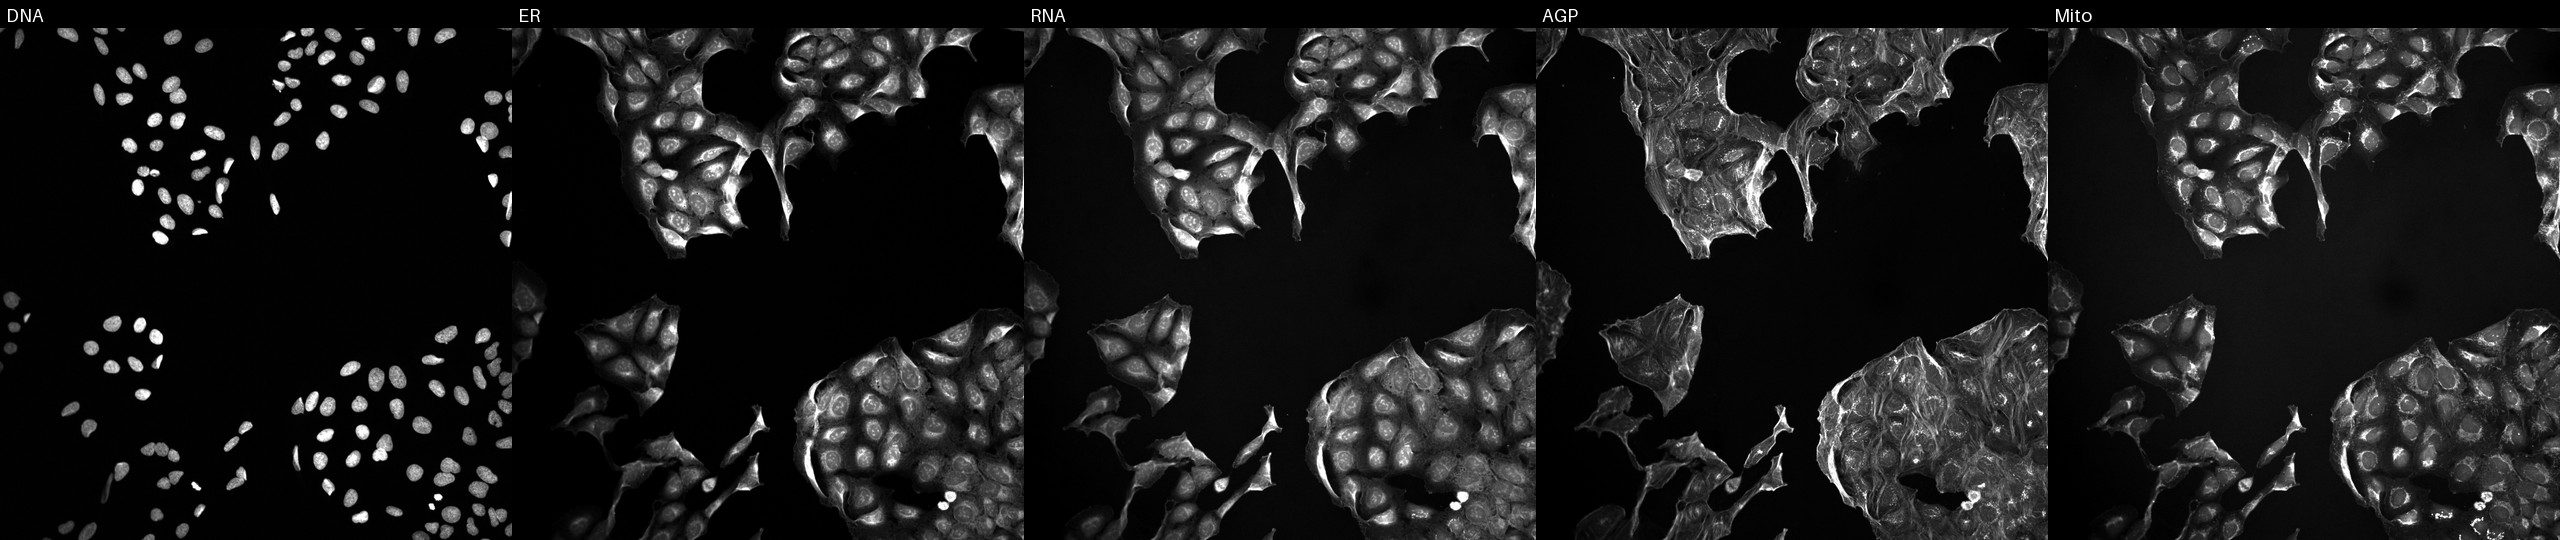
U2OS cells, Cell Painting assay, treated with quinidine (positive-control compound) (JUMP id JCP2022_050797). Panels show, left to right, Hoechst 33342, concanavalin A, SYTO 14, phalloidin and WGA, MitoTracker. Each panel is percentile-stretched 16-bit fluorescence. Source 5, plate ACPJUM012, well A02.